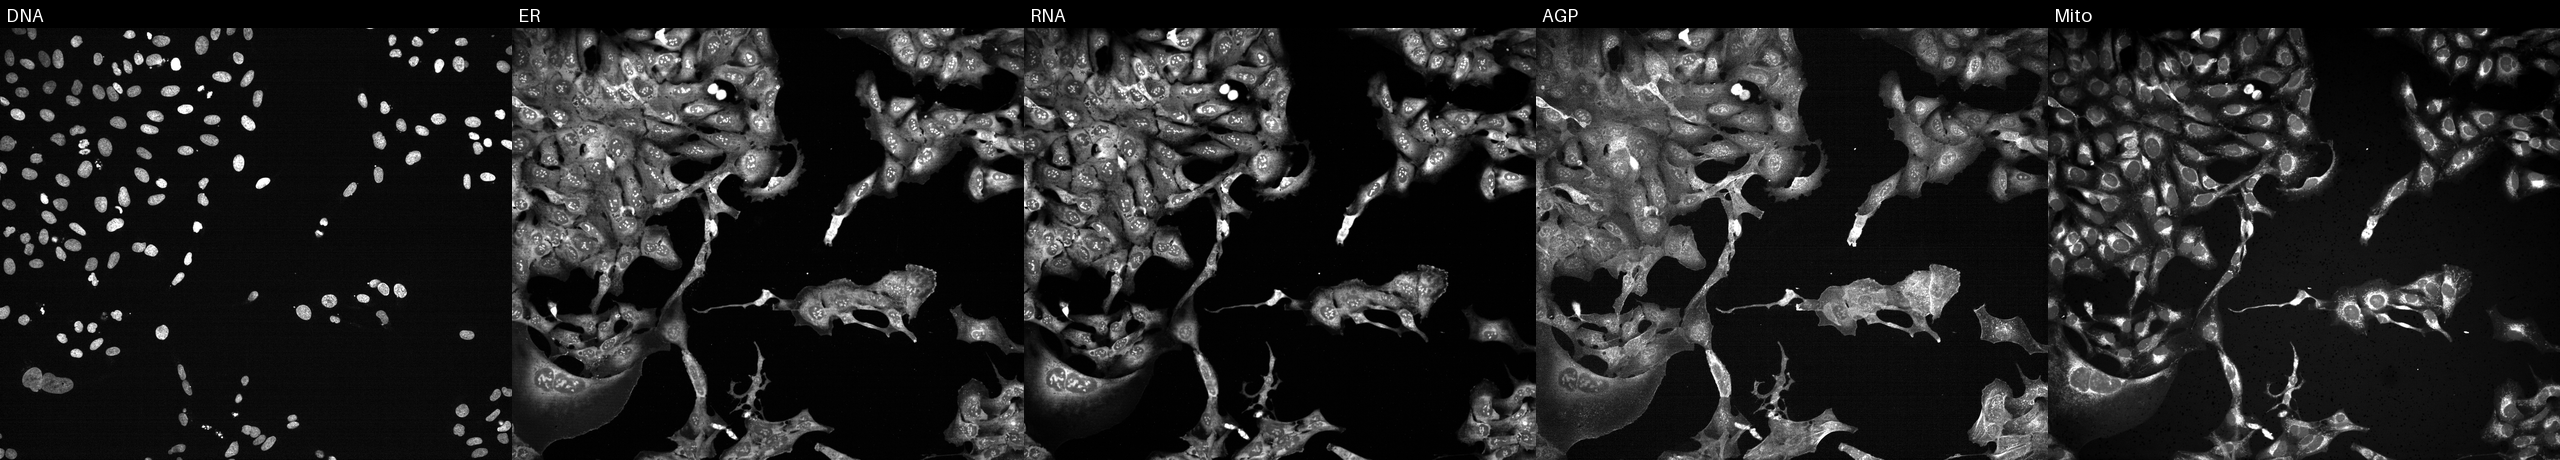
High-content fluorescence microscopy (Cell Painting). Cell line: U2OS. Perturbation: CRISPR-edited to disrupt RHOC (JUMP id JCP2022_805956). Panels show, left to right, Hoechst 33342, concanavalin A, SYTO 14, phalloidin and WGA, MitoTracker.